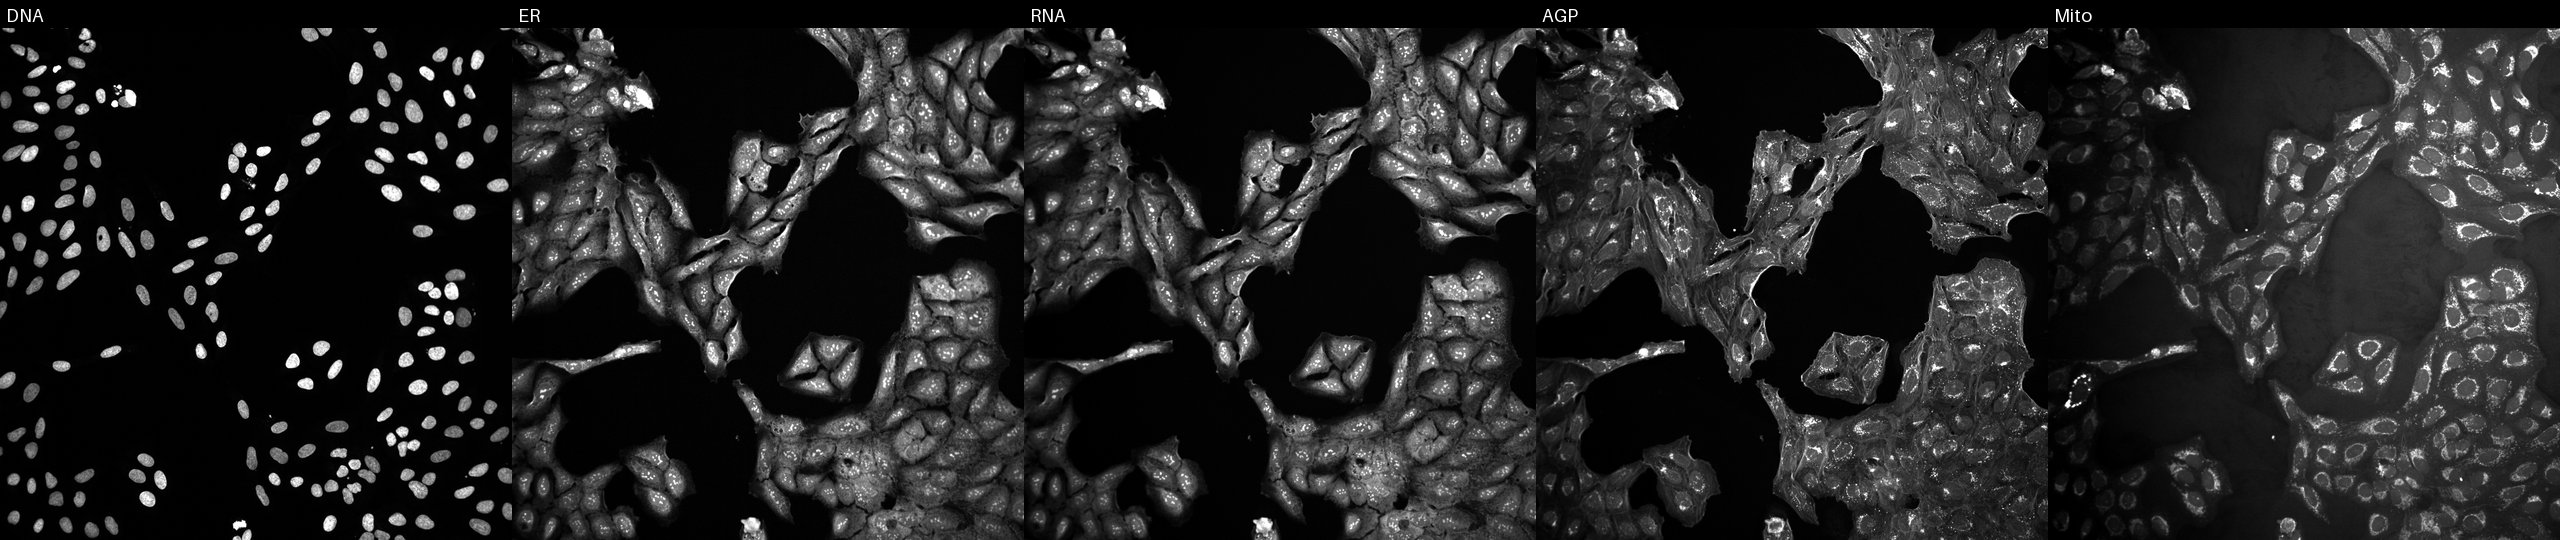
This image strip shows the five Cell Painting channels for a single field of U2OS cells perturbed with a small-molecule compound. From left to right: DNA (nuclei); ER (endoplasmic reticulum); RNA (nucleoli and cytoplasmic RNA); AGP (actin cytoskeleton, Golgi, and plasma membrane); Mito (mitochondria).